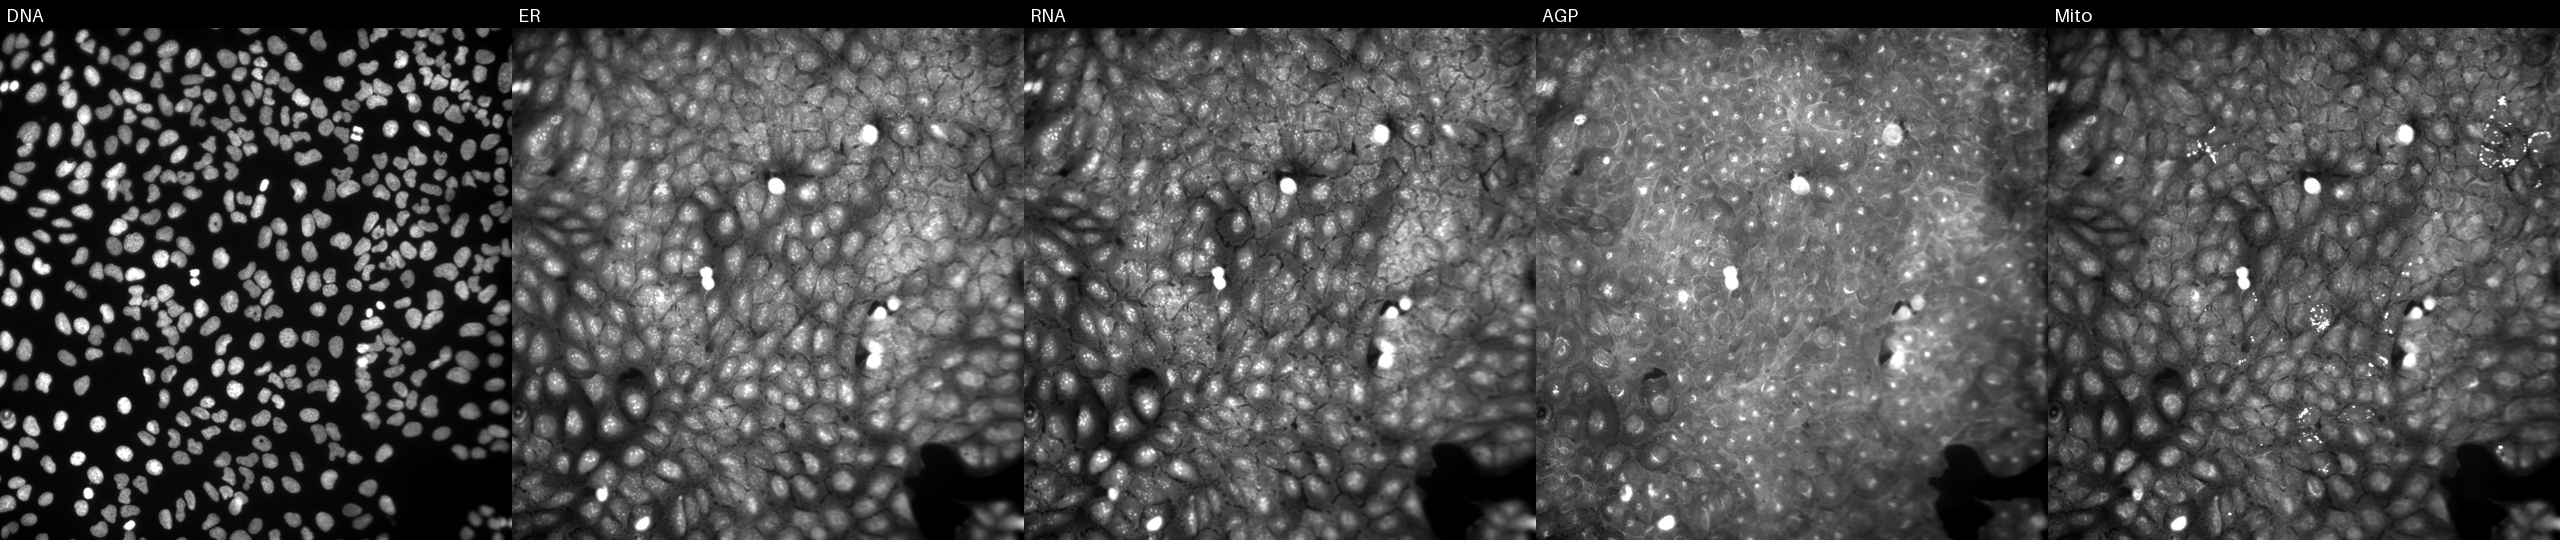
This image strip shows the five Cell Painting channels for a single field of U2OS cells treated with a small-molecule compound (InChIKey BXLHVPBJQKTISJ-UHFFFAOYSA-N). Panels show, left to right, Hoechst 33342, concanavalin A, SYTO 14, phalloidin and WGA, MitoTracker.